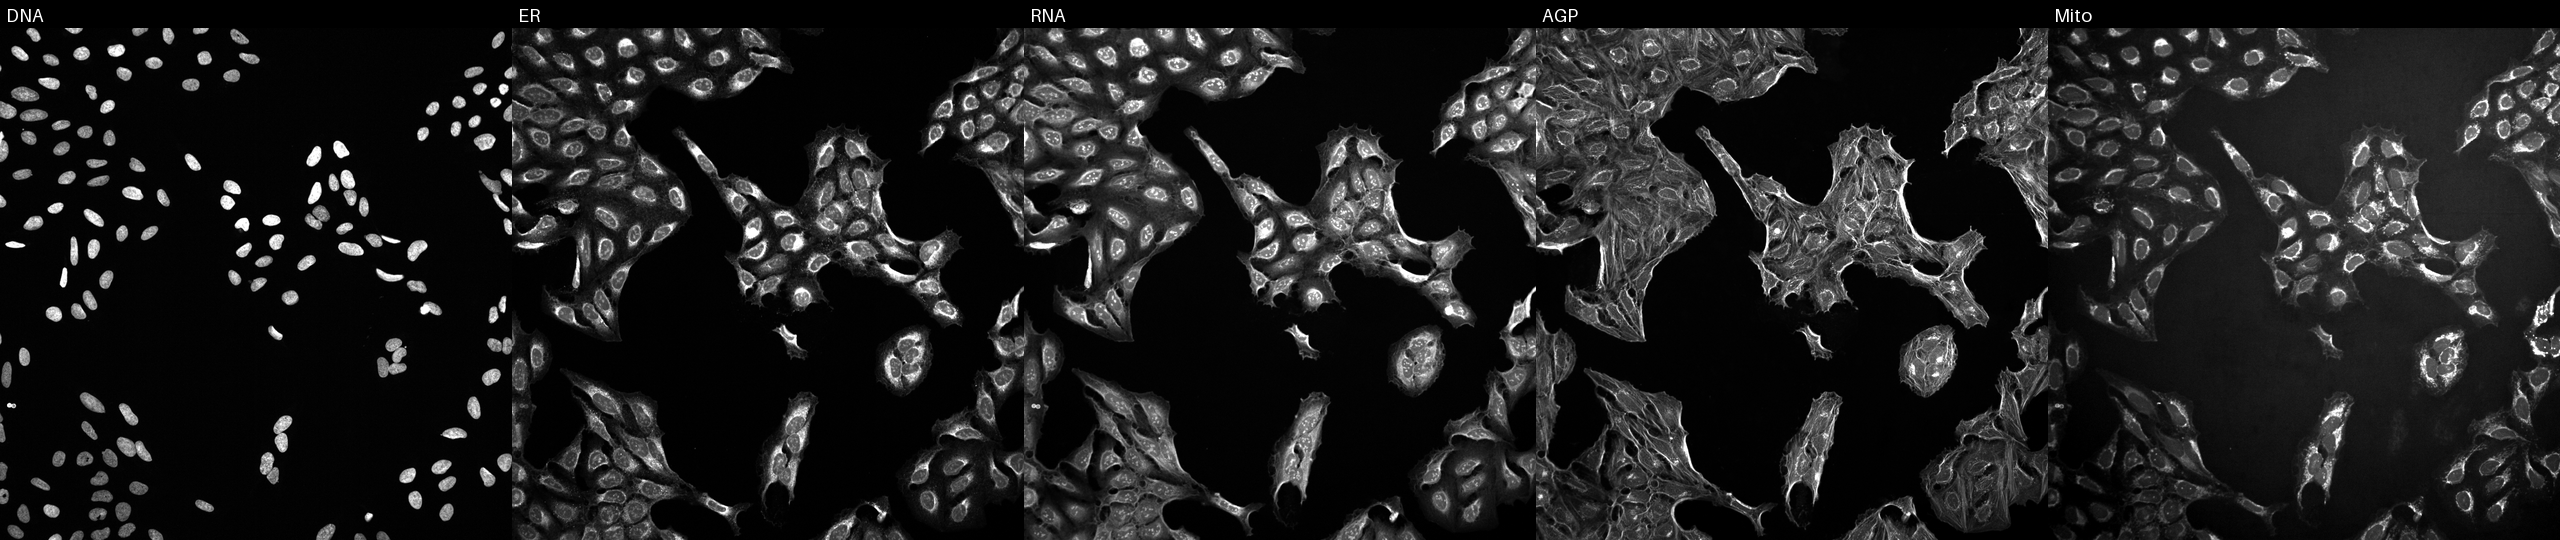
Five-channel Cell Painting image of U2OS cells exposed to the positive-control compound aloxistatin. Panels show, left to right, DNA, ER, RNA, AGP, and Mito.